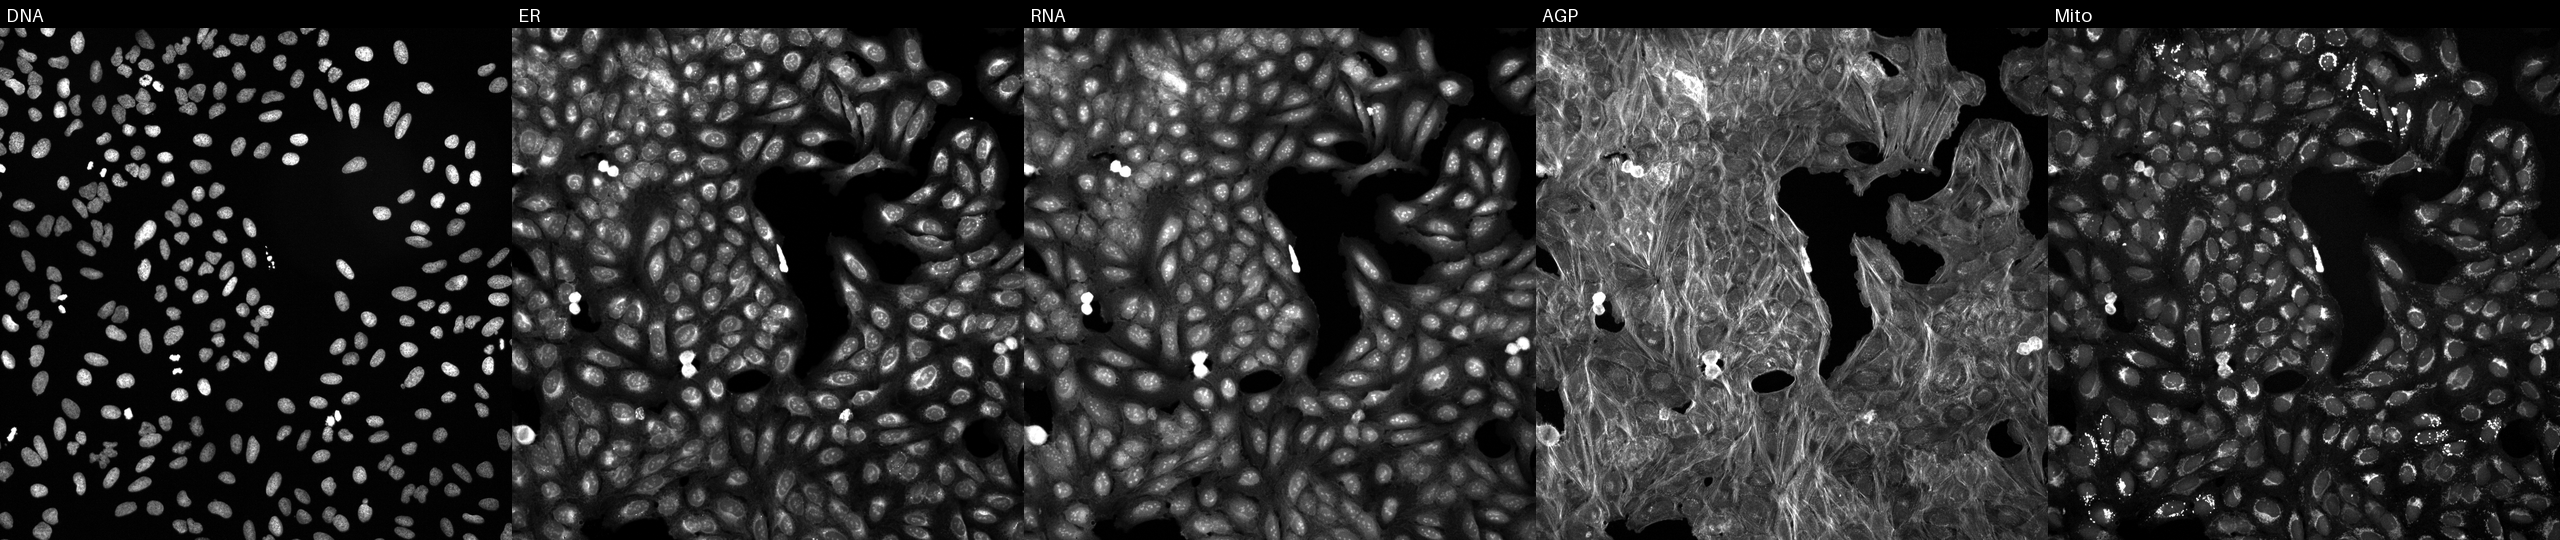
U2OS cells, Cell Painting assay, exposed to a small-molecule compound (InChIKey NMKJFZCBCIUYHI-UHFFFAOYSA-N) (JUMP id JCP2022_059966). Panels show, left to right, DNA, ER, RNA, AGP, and Mito. Each panel is percentile-stretched 16-bit fluorescence.